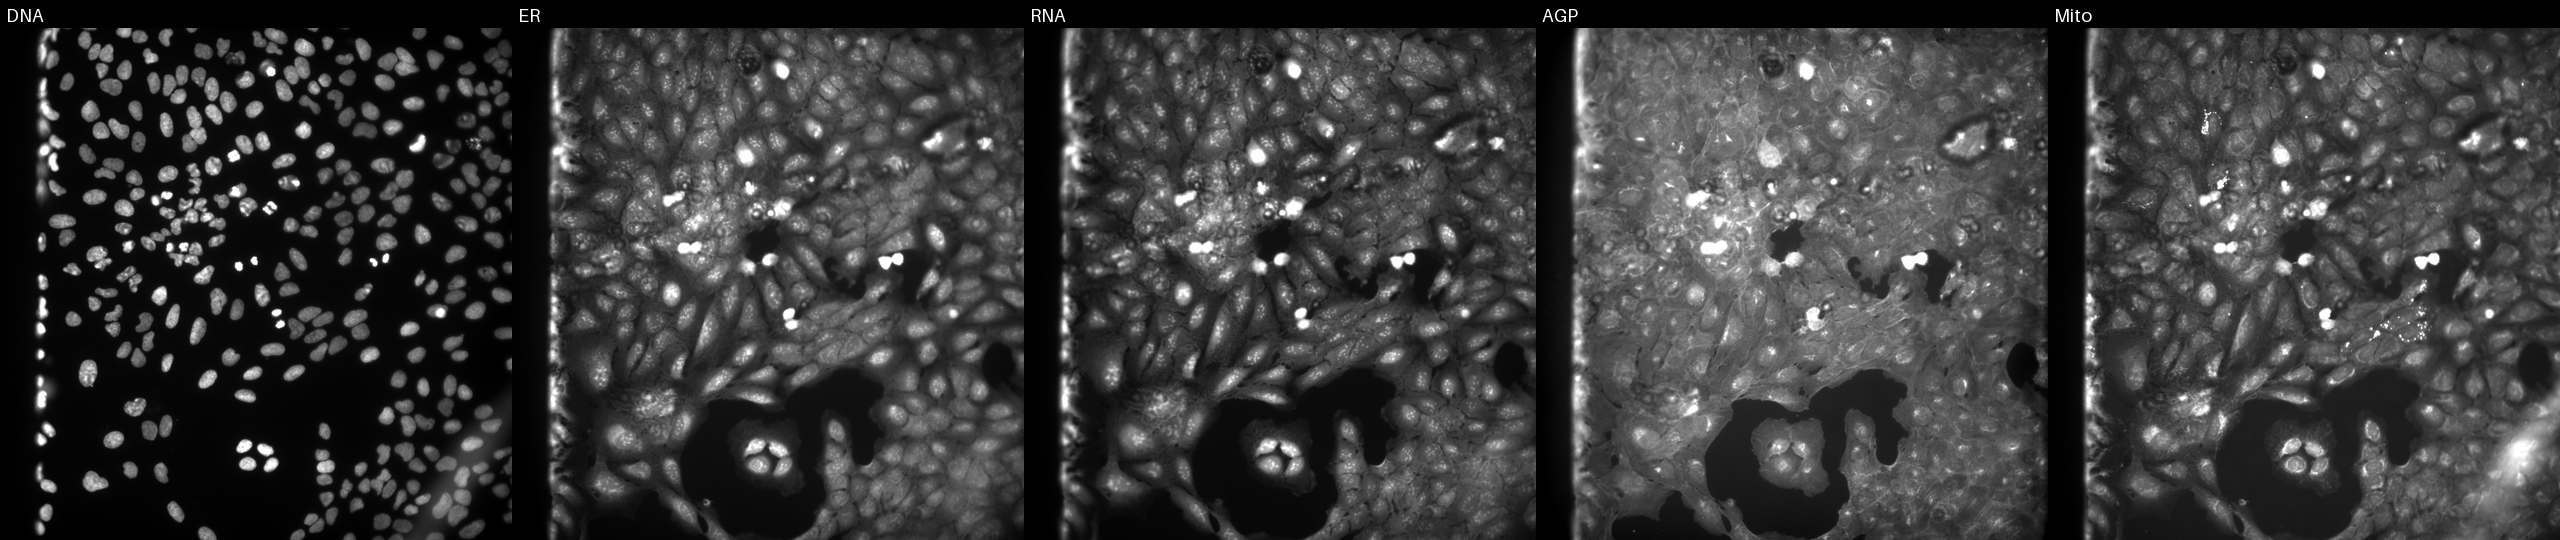
JUMP Cell Painting — COMPOUND plate. U2OS cells exposed to DMSO alone as a negative control (JUMP id JCP2022_033924). Panels show, left to right, DNA, ER, RNA, AGP, and Mito. Source 9, plate GR00003382, well G02.